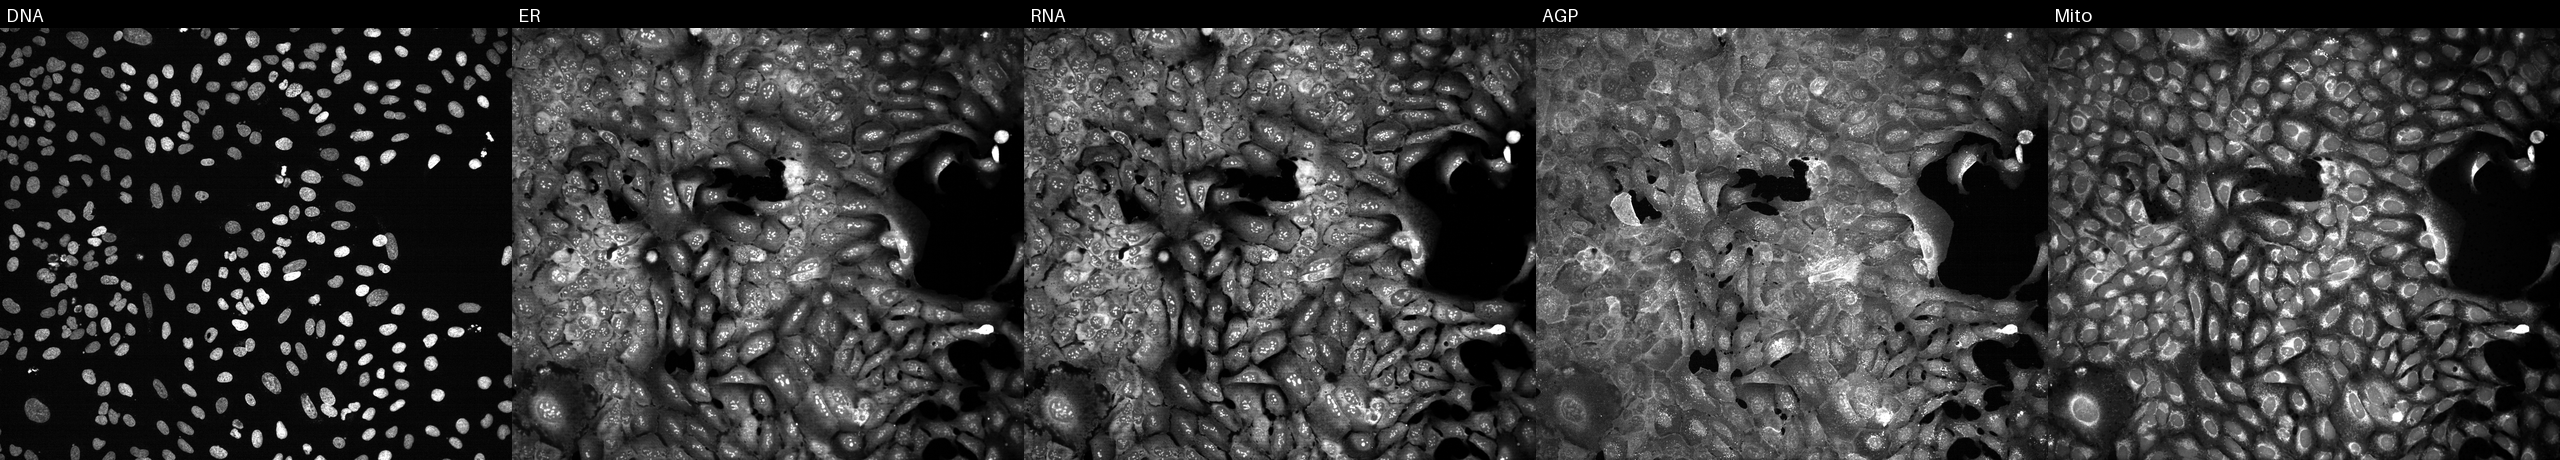
From left to right: DNA, ER, RNA, AGP, and Mito. U2OS osteosarcoma cells with ICT1 knocked out by CRISPR (JUMP id JCP2022_803314). Cell Painting assay, JUMP-CP dataset.